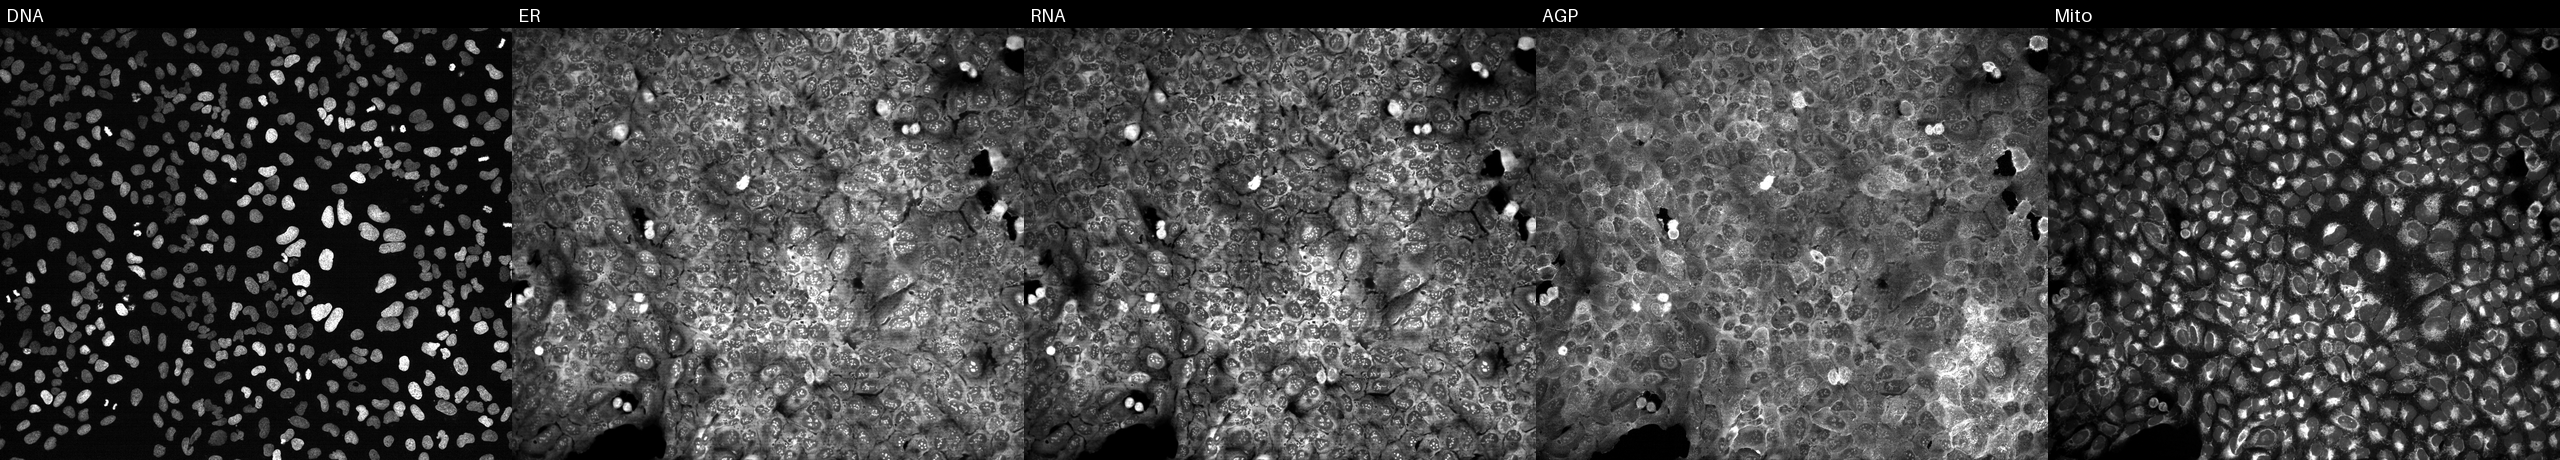
High-content fluorescence microscopy (Cell Painting). Cell line: U2OS. Perturbation: with B4GAT1 knocked out by CRISPR. From left to right: DNA (nuclei); ER (endoplasmic reticulum); RNA (nucleoli and cytoplasmic RNA); AGP (actin cytoskeleton, Golgi, and plasma membrane); Mito (mitochondria).